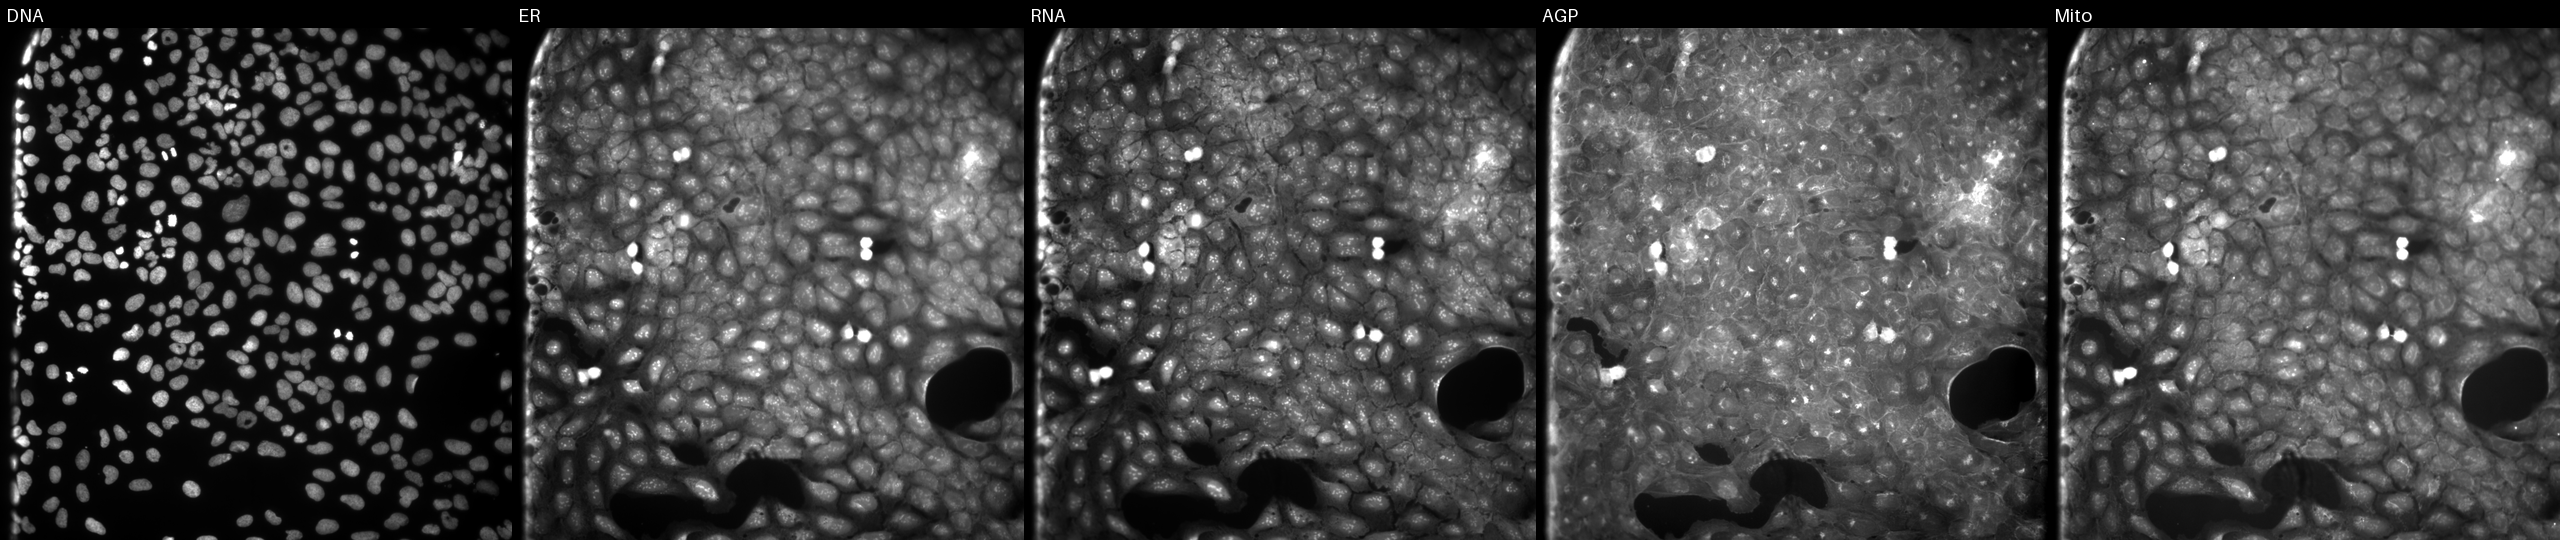
Channels (left→right): Hoechst 33342, concanavalin A, SYTO 14, phalloidin and WGA, MitoTracker. U2OS osteosarcoma cells perturbed with a small-molecule compound (JUMP id JCP2022_044609). Cell Painting assay, JUMP-CP dataset. Source 9, plate GR00003382, well T05.